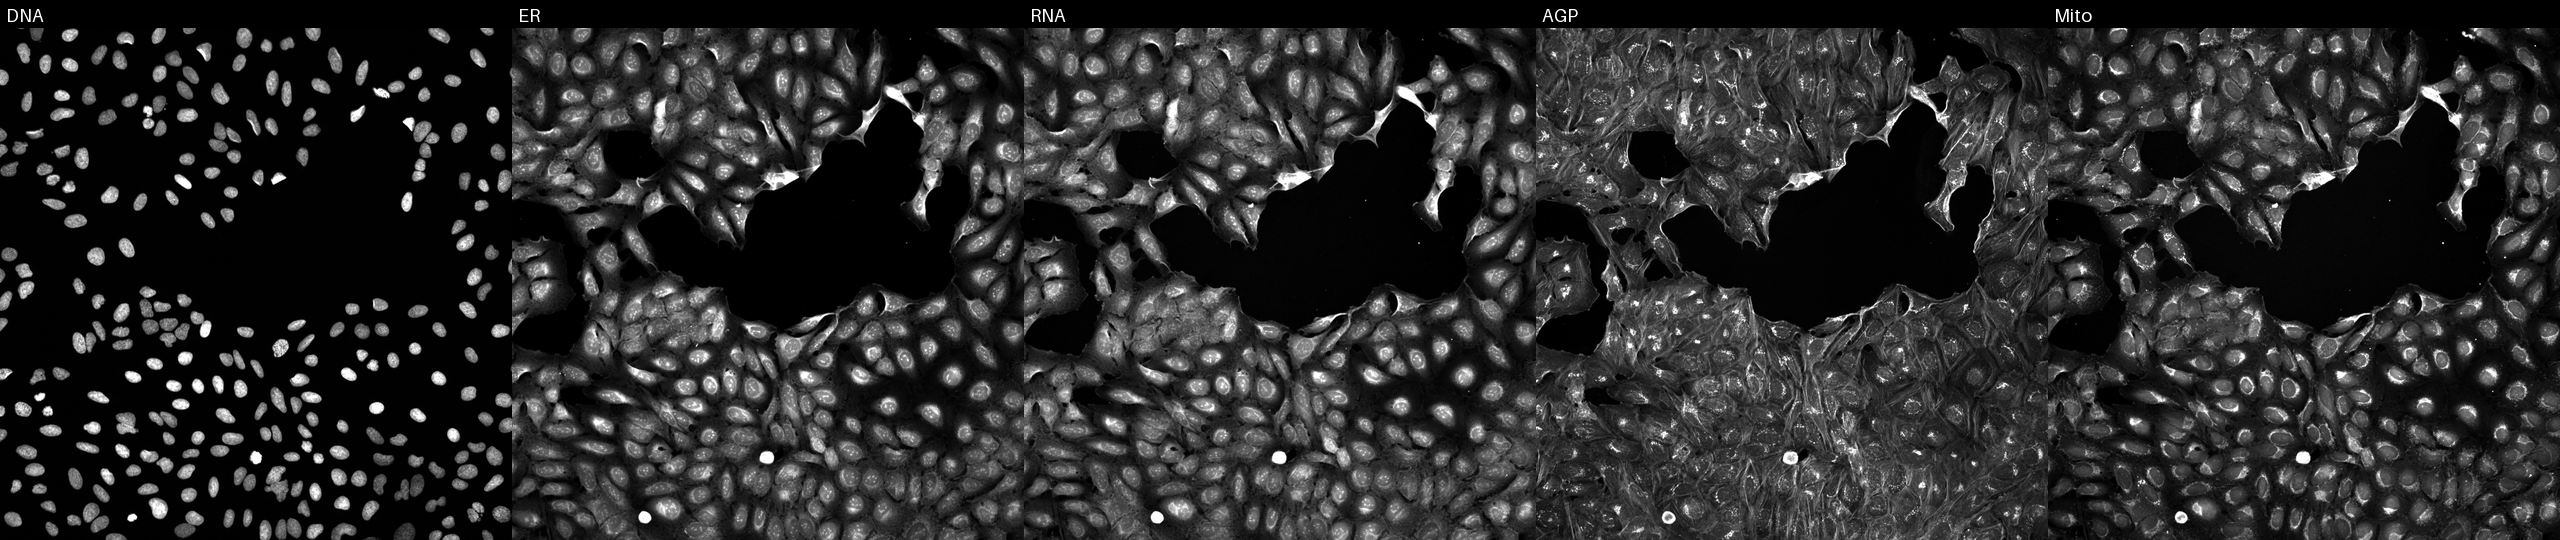
Panels show, left to right, DNA (nuclei); ER (endoplasmic reticulum); RNA (nucleoli and cytoplasmic RNA); AGP (actin cytoskeleton, Golgi, and plasma membrane); Mito (mitochondria). U2OS osteosarcoma cells exposed to a small-molecule compound. Cell Painting assay, JUMP-CP dataset. Source 5, plate APTJUM106, well B19.